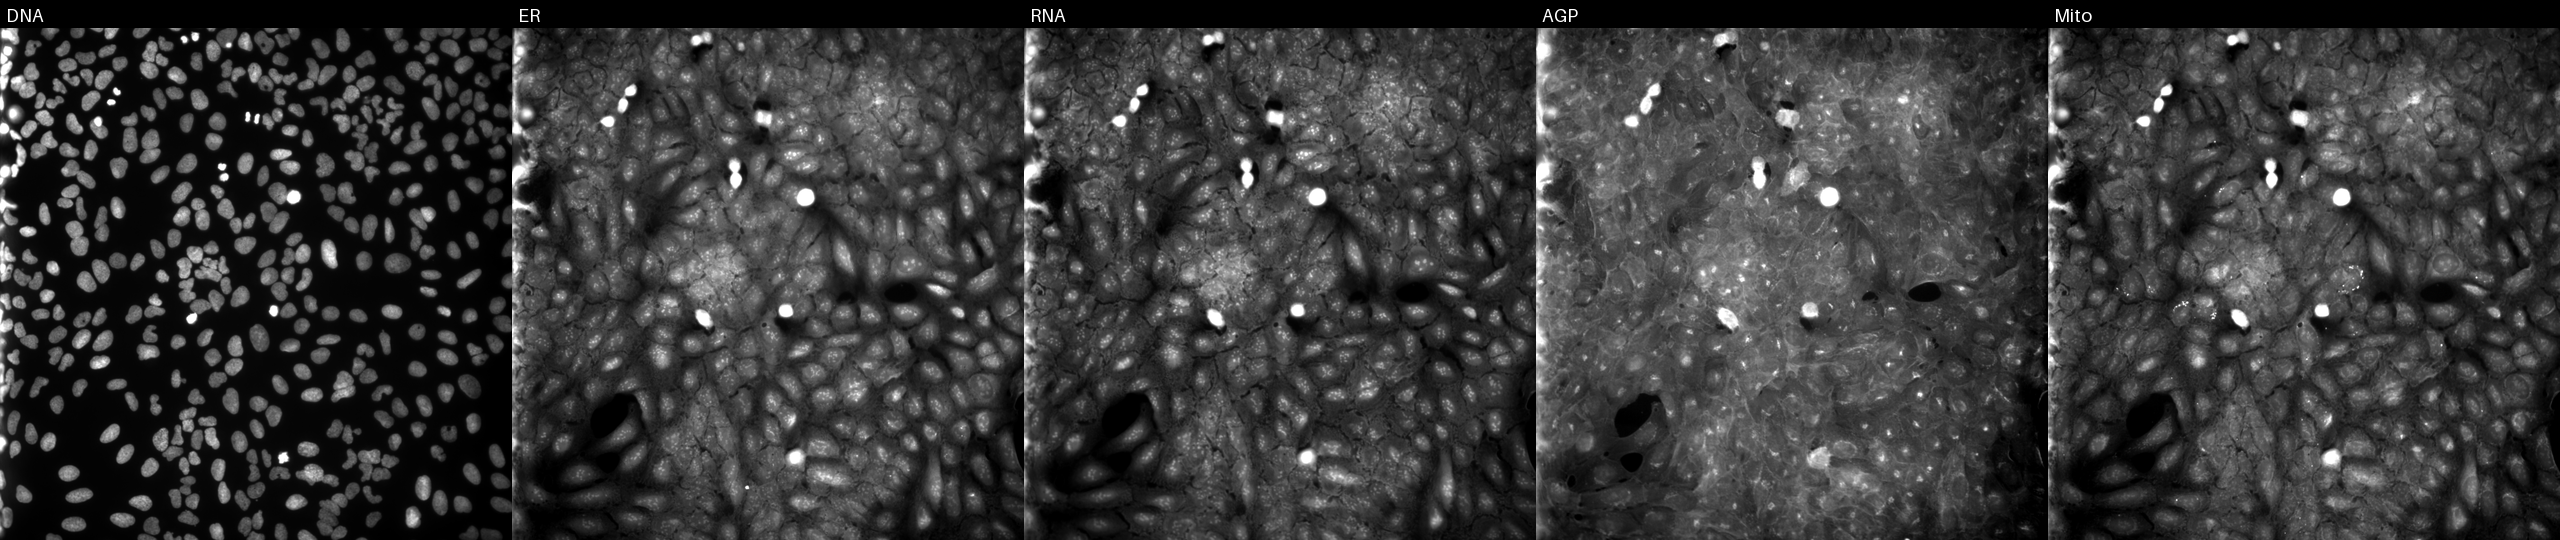
JUMP Cell Painting — COMPOUND plate. U2OS cells treated with a small-molecule compound (InChIKey FMVFYKWYJMHNMM-UHFFFAOYSA-N). The five panels, left to right, show DNA, ER, RNA, AGP, and Mito.